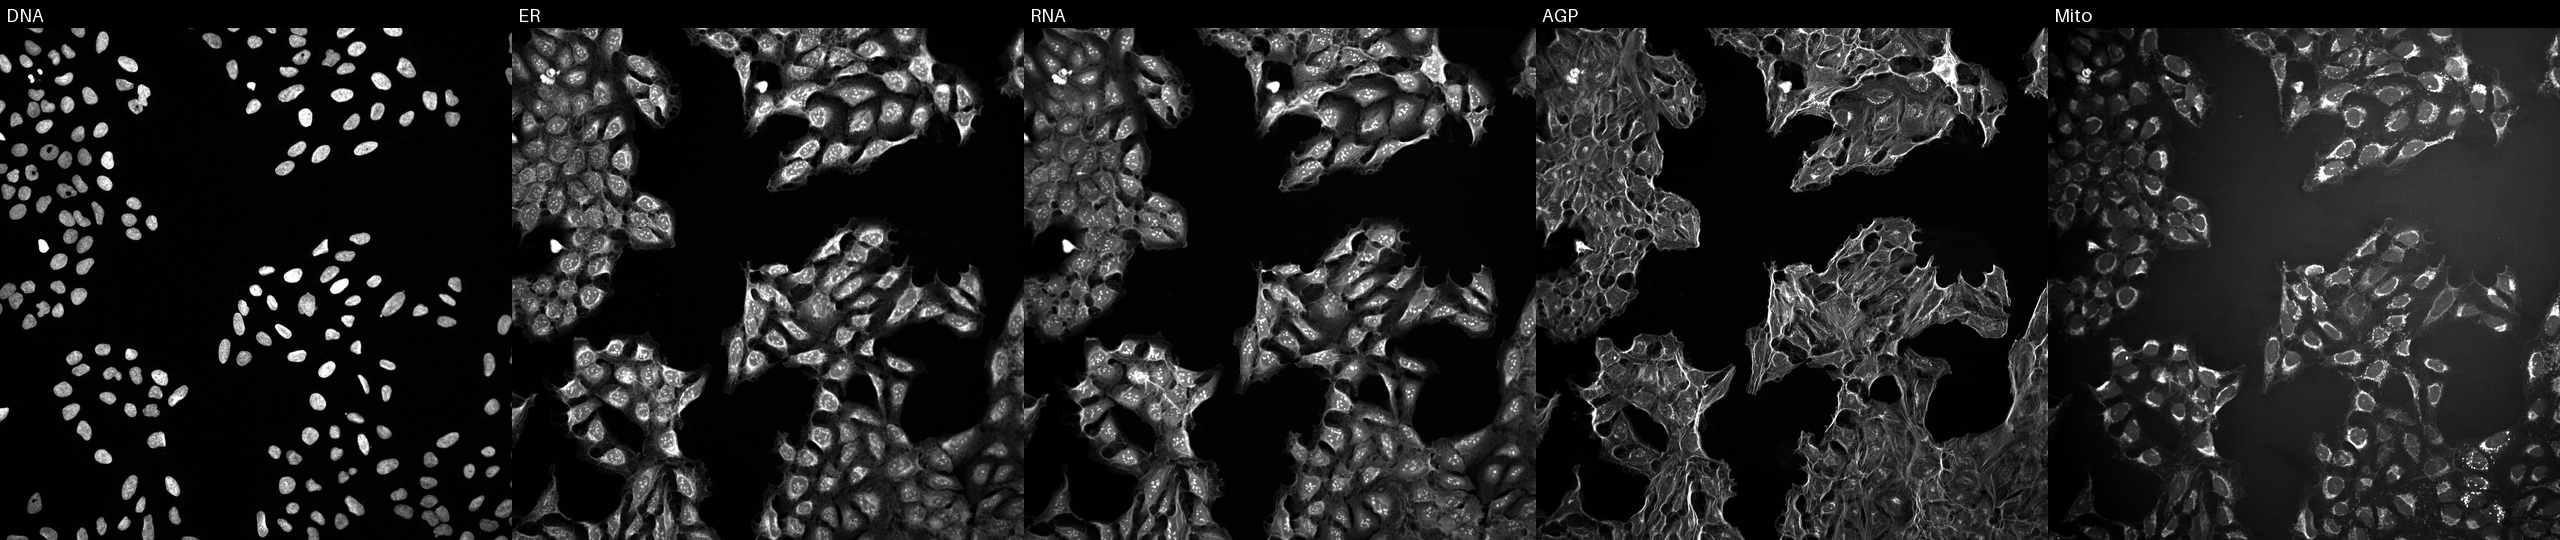
Five-channel Cell Painting image of U2OS cells exposed to a small-molecule compound. From left to right: DNA, ER, RNA, AGP, and Mito.